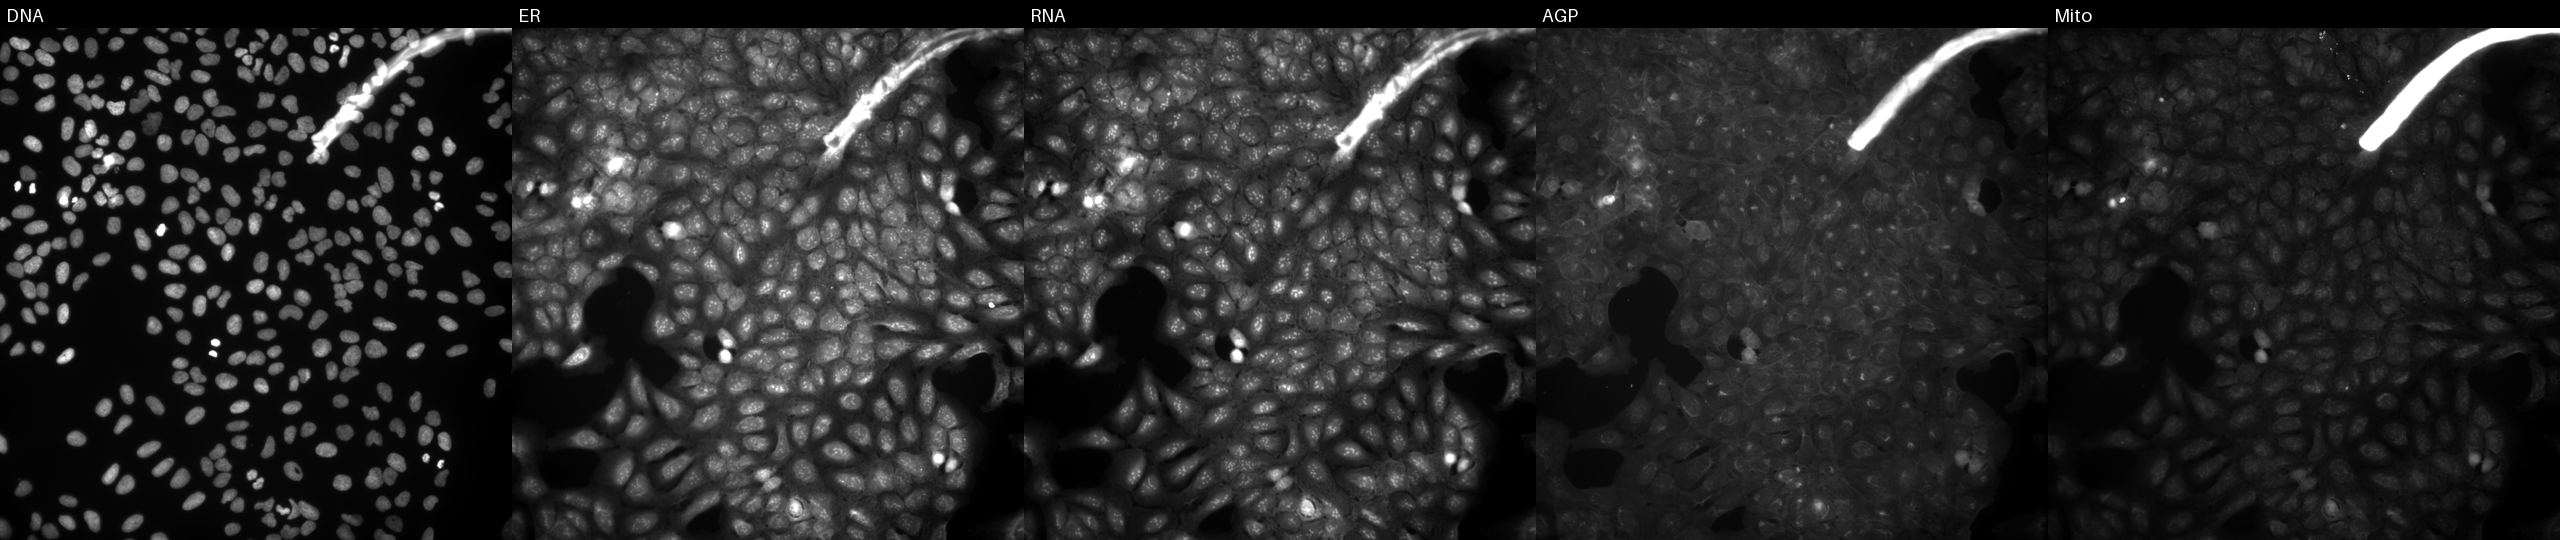
Channels (left→right): DNA, ER, RNA, AGP, and Mito. U2OS osteosarcoma cells exposed to a small-molecule compound (InChIKey UNPQPNWCRBYUAP-UHFFFAOYSA-N) [SMILES: O=C(c1ccc(F)cc1)N1CCc2ccccc2C1]. Cell Painting assay, JUMP-CP dataset. Source 9, plate GR00003382, well B38.